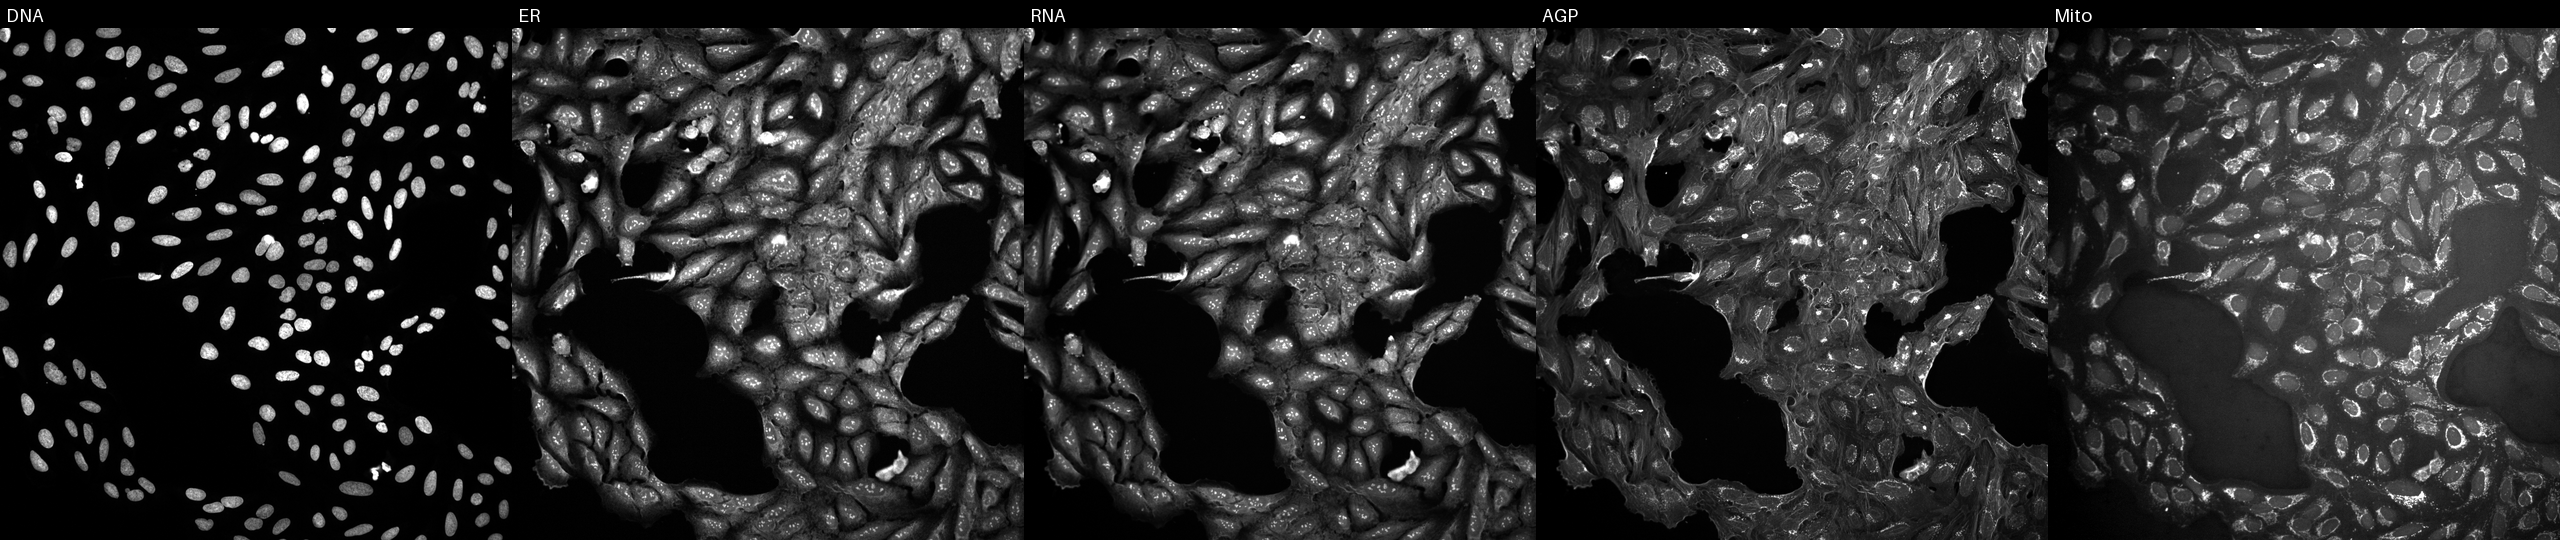
JUMP Cell Painting — COMPOUND plate. U2OS cells exposed to the positive-control compound dexamethasone. From left to right: Hoechst 33342, concanavalin A, SYTO 14, phalloidin and WGA, MitoTracker.